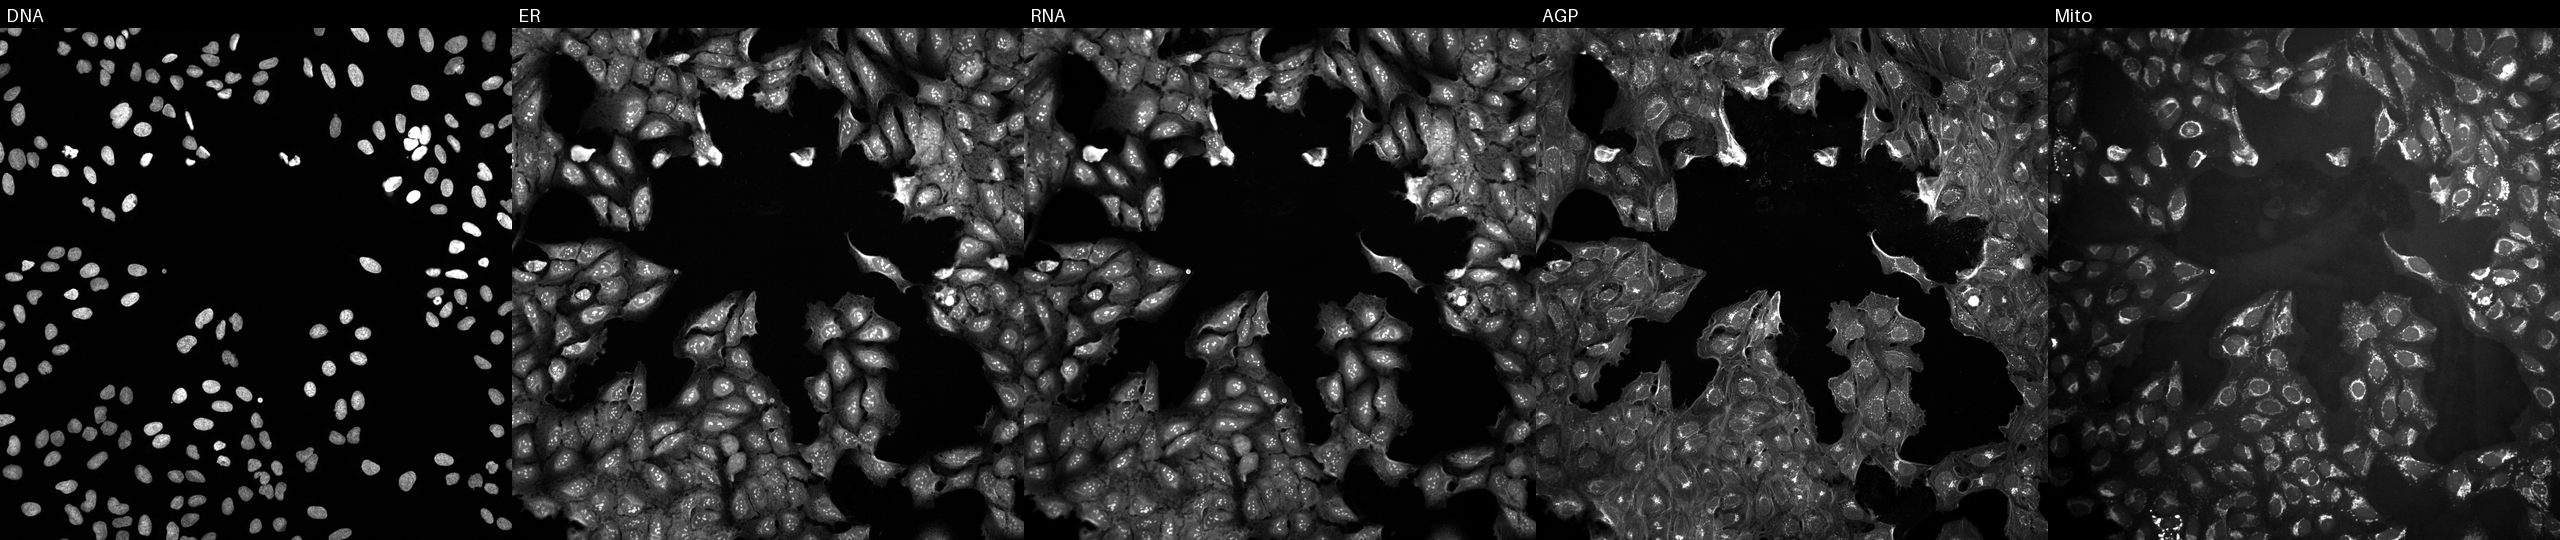
Five-channel Cell Painting image of U2OS cells treated with DMSO vehicle only (negative control) (JUMP id JCP2022_033924). From left to right: DNA, ER, RNA, AGP, and Mito. Source 10, plate Dest210531-152149, well M02.